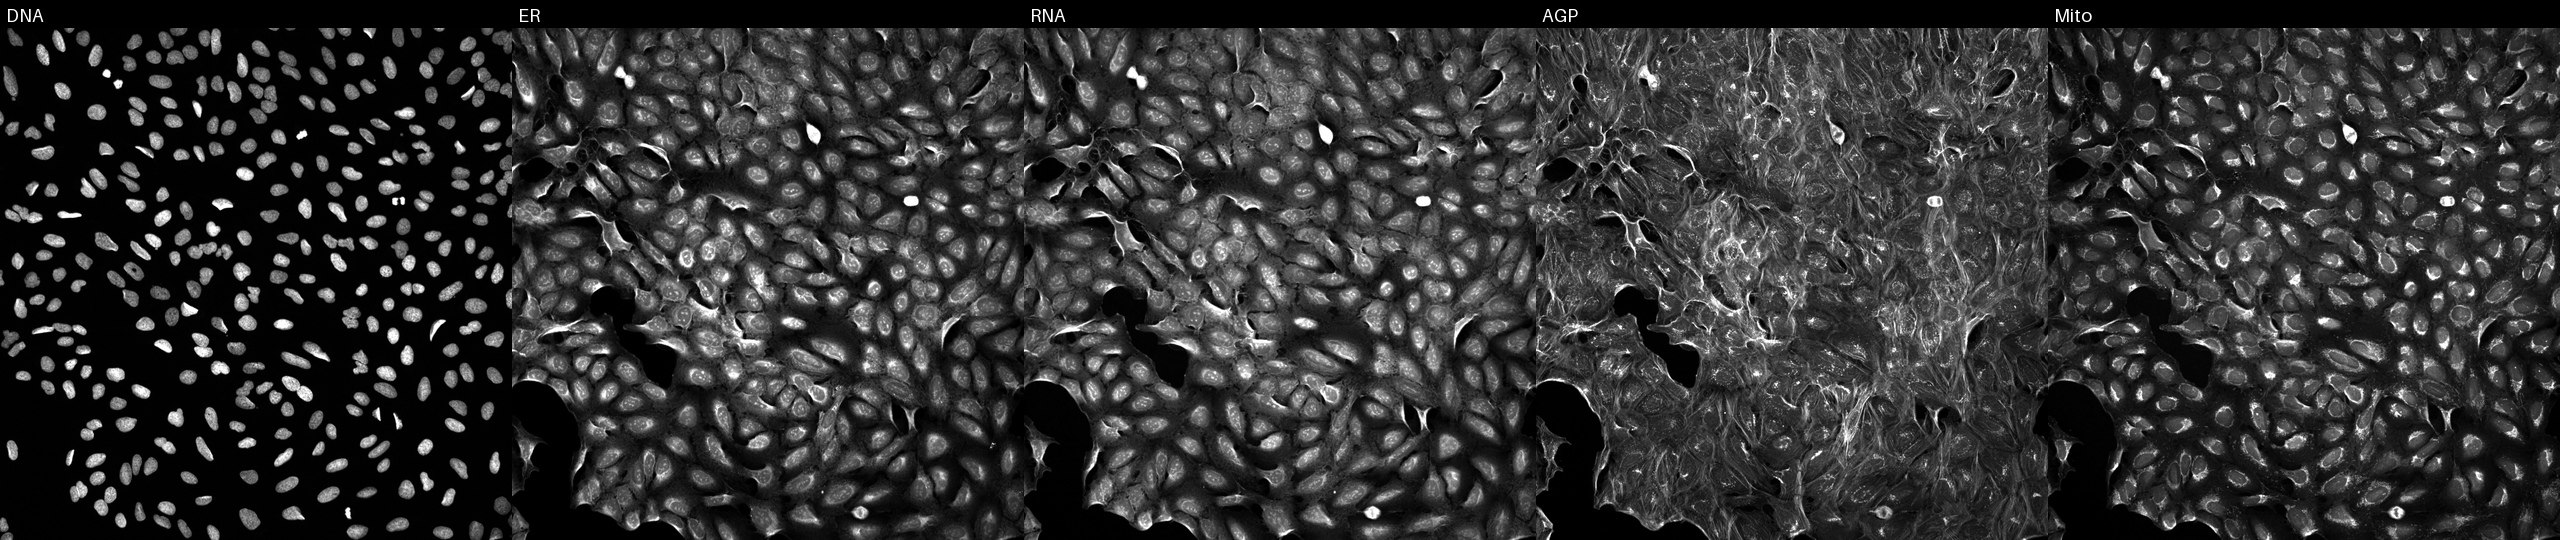
The five panels, left to right, show DNA, ER, RNA, AGP, and Mito. U2OS osteosarcoma cells treated with a small-molecule compound (InChIKey AUMHDRMJJNZTPB-UHFFFAOYSA-N). Cell Painting assay, JUMP-CP dataset.